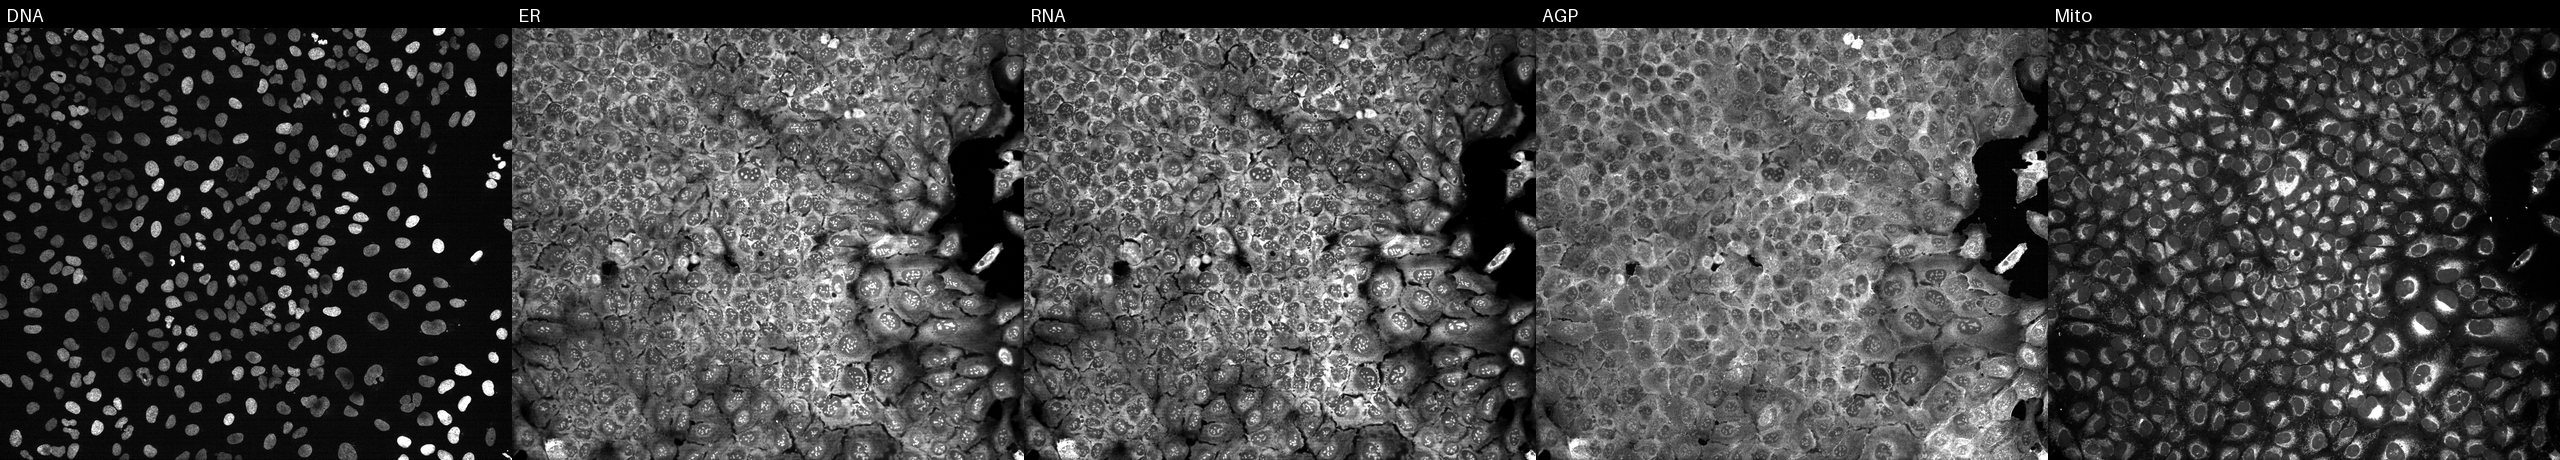
Channels (left→right): DNA (nuclei); ER (endoplasmic reticulum); RNA (nucleoli and cytoplasmic RNA); AGP (actin cytoskeleton, Golgi, and plasma membrane); Mito (mitochondria). U2OS osteosarcoma cells with IDH3A knocked out by CRISPR (JUMP id JCP2022_803322). Cell Painting assay, JUMP-CP dataset.